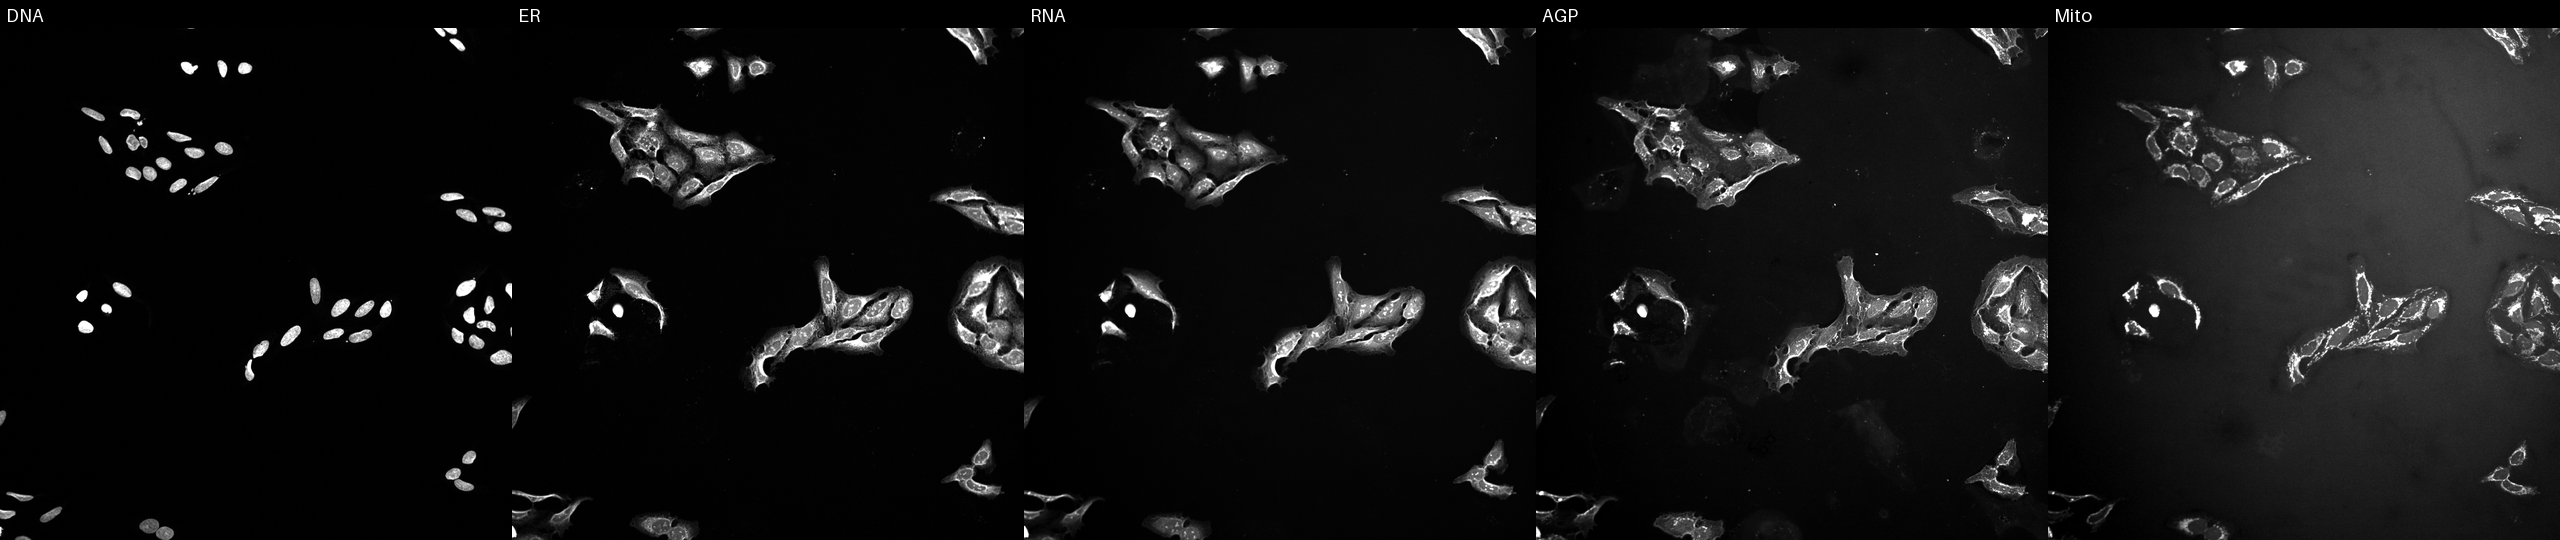
Five-channel Cell Painting image of U2OS cells exposed to a small-molecule compound (InChIKey KXBDTLQSDKGAEB-UHFFFAOYSA-N) [SMILES: C=CC(=O)Nc1cccc(N=c2[nH]c(=Nc3ccc(OCCOC)cc3)[nH]cc2F)c1] (JUMP id JCP2022_047545). Panels show, left to right, DNA, ER, RNA, AGP, and Mito. Source 10, plate Dest210803-153958, well P21.